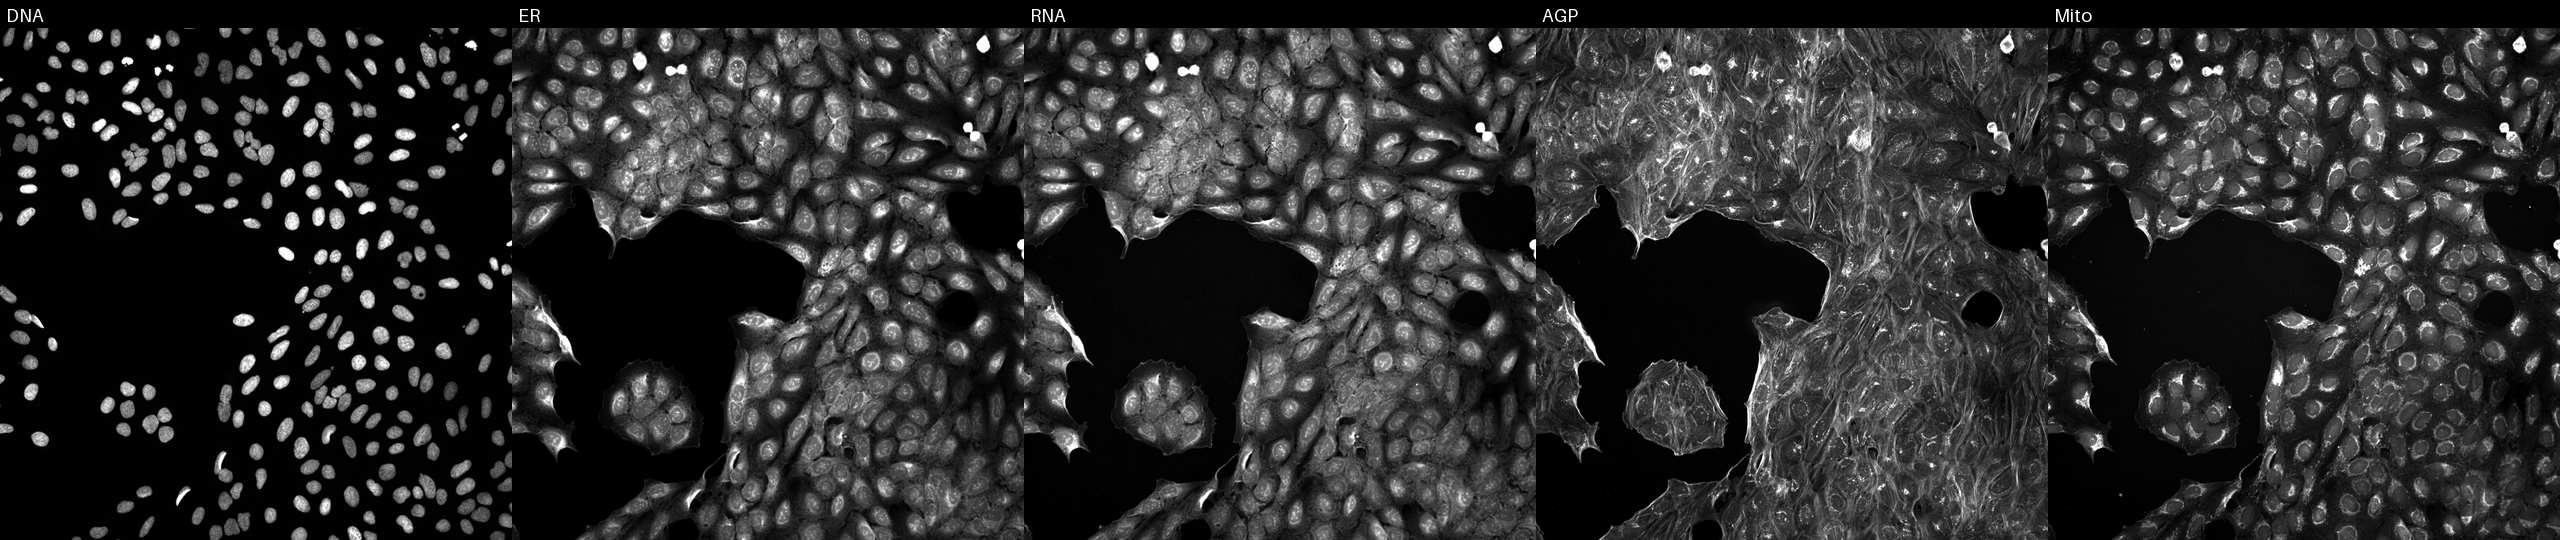
Channels (left→right): Hoechst 33342, concanavalin A, SYTO 14, phalloidin and WGA, MitoTracker. U2OS osteosarcoma cells exposed to a small-molecule compound (InChIKey LSFLAQVDISHMNB-UHFFFAOYSA-N). Cell Painting assay, JUMP-CP dataset. Source 5, plate ACPJUM032, well H14.